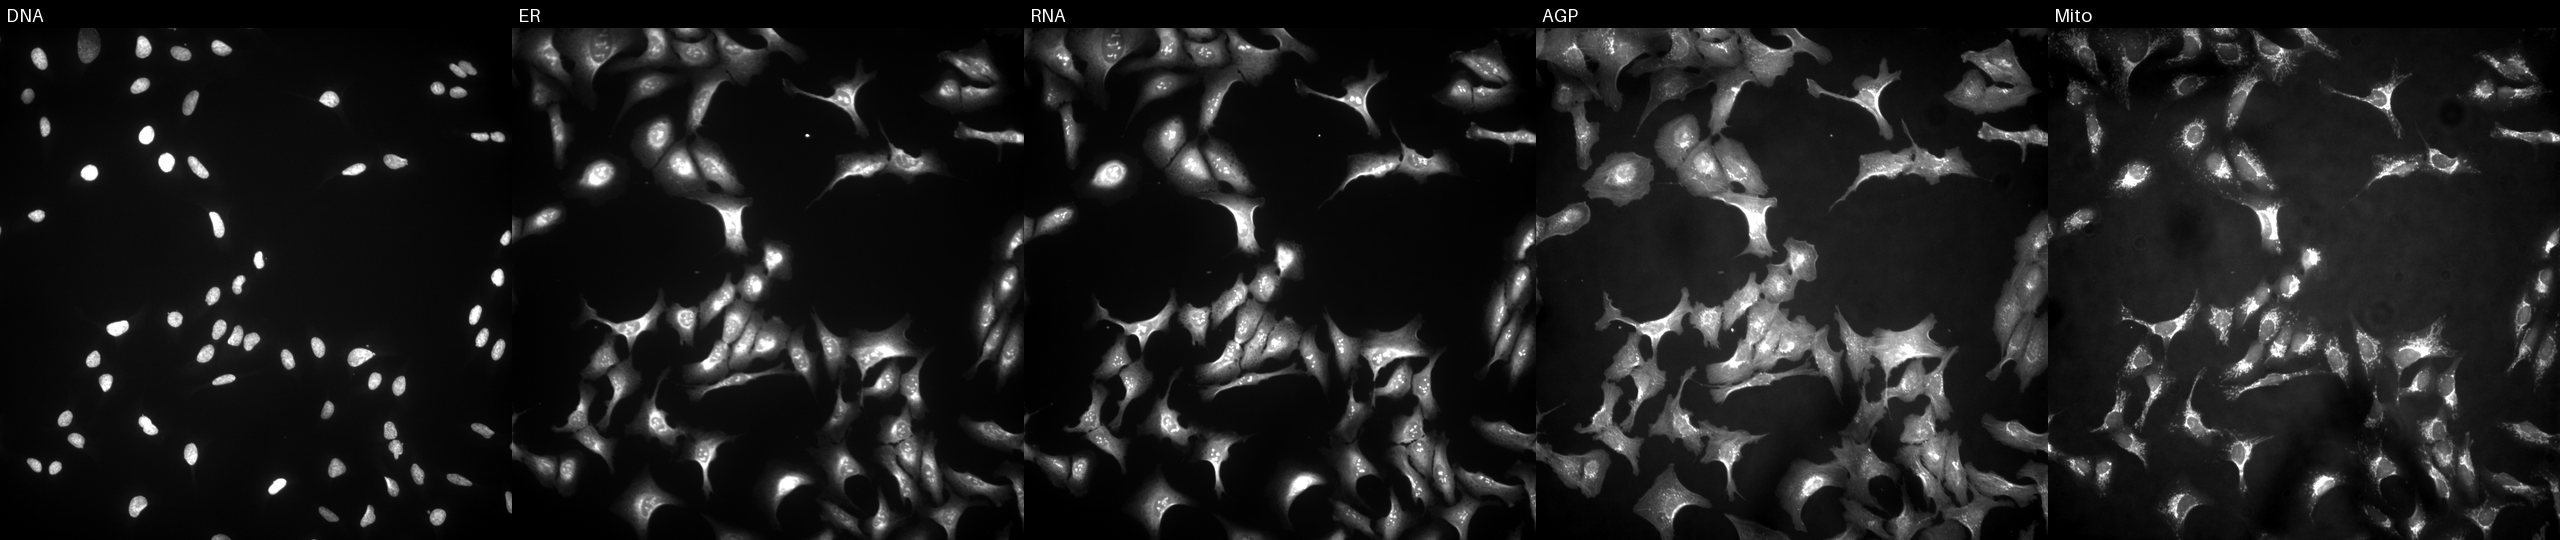
Channels (left→right): DNA (nuclei); ER (endoplasmic reticulum); RNA (nucleoli and cytoplasmic RNA); AGP (actin cytoskeleton, Golgi, and plasma membrane); Mito (mitochondria). U2OS osteosarcoma cells with MKRN2 overexpressed (ORF) (JUMP id JCP2022_907398). Cell Painting assay, JUMP-CP dataset.